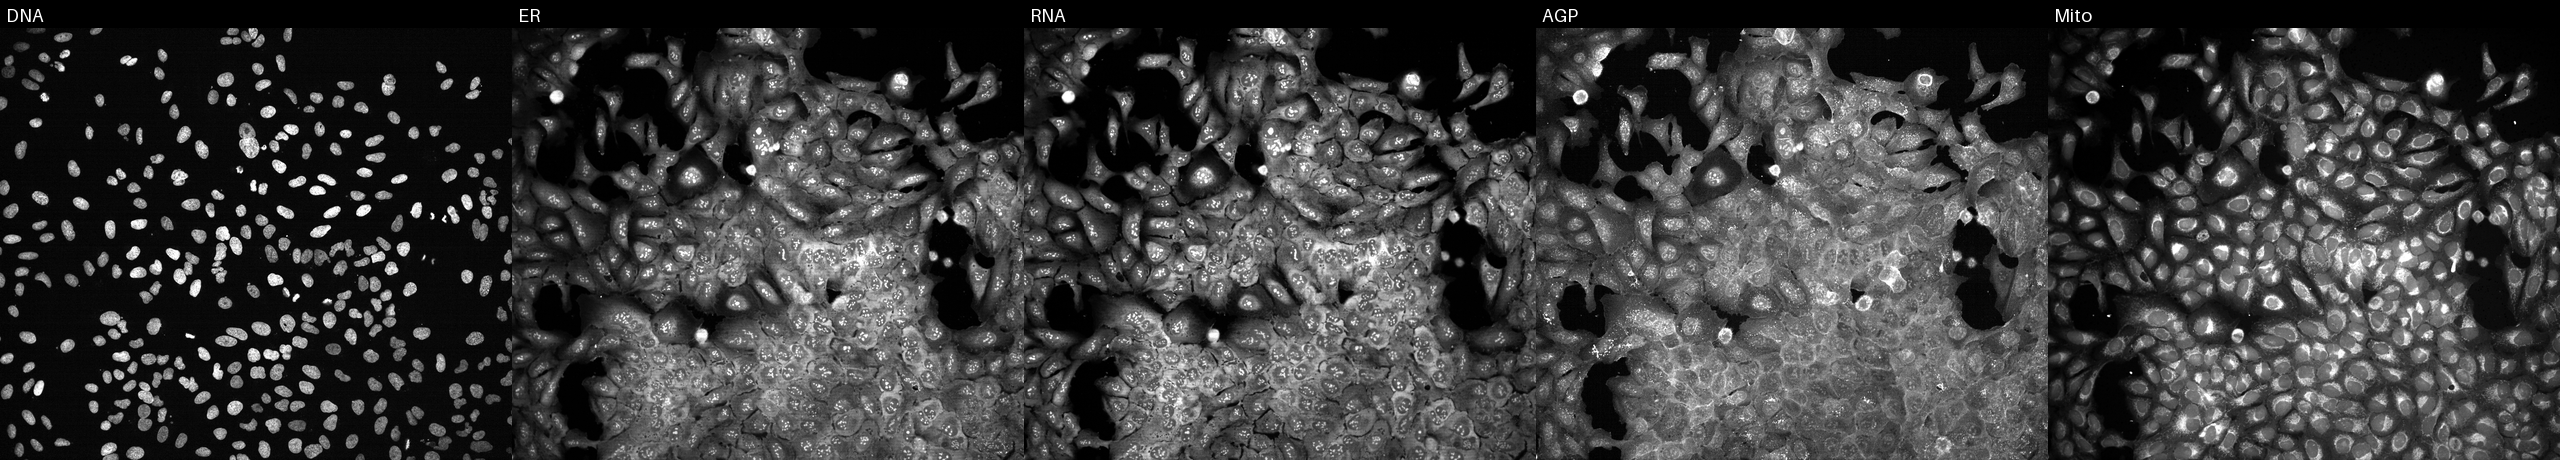
Five-channel Cell Painting image of U2OS cells following CRISPR knockout of HAVCR1. Channels (left→right): Hoechst 33342, concanavalin A, SYTO 14, phalloidin and WGA, MitoTracker. Source 13, plate CP-CC9-R5-01, well M16.